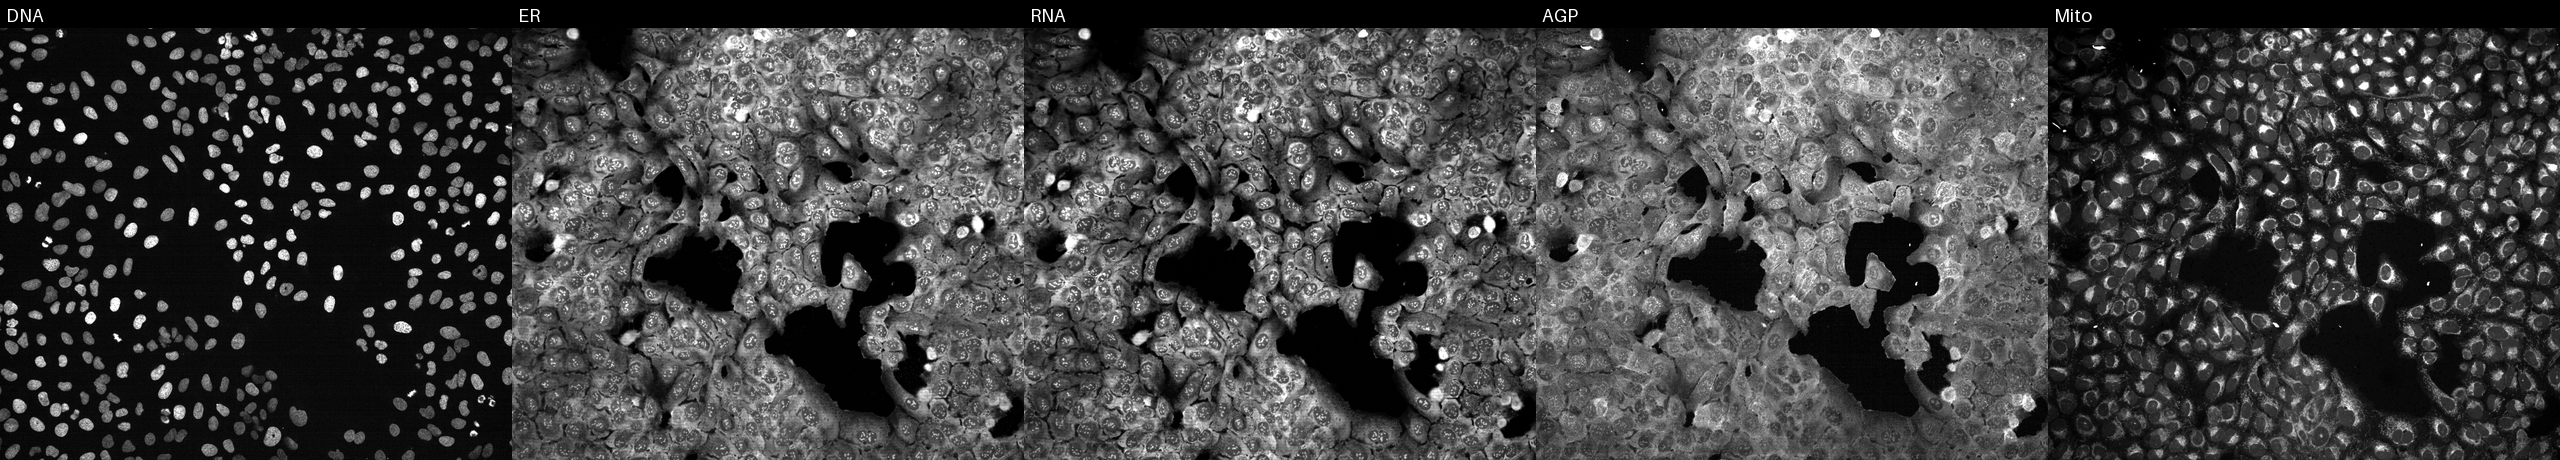
Five-channel Cell Painting image of U2OS cells CRISPR-edited to disrupt UCP1 (JUMP id JCP2022_807505). From left to right: DNA, ER, RNA, AGP, and Mito.